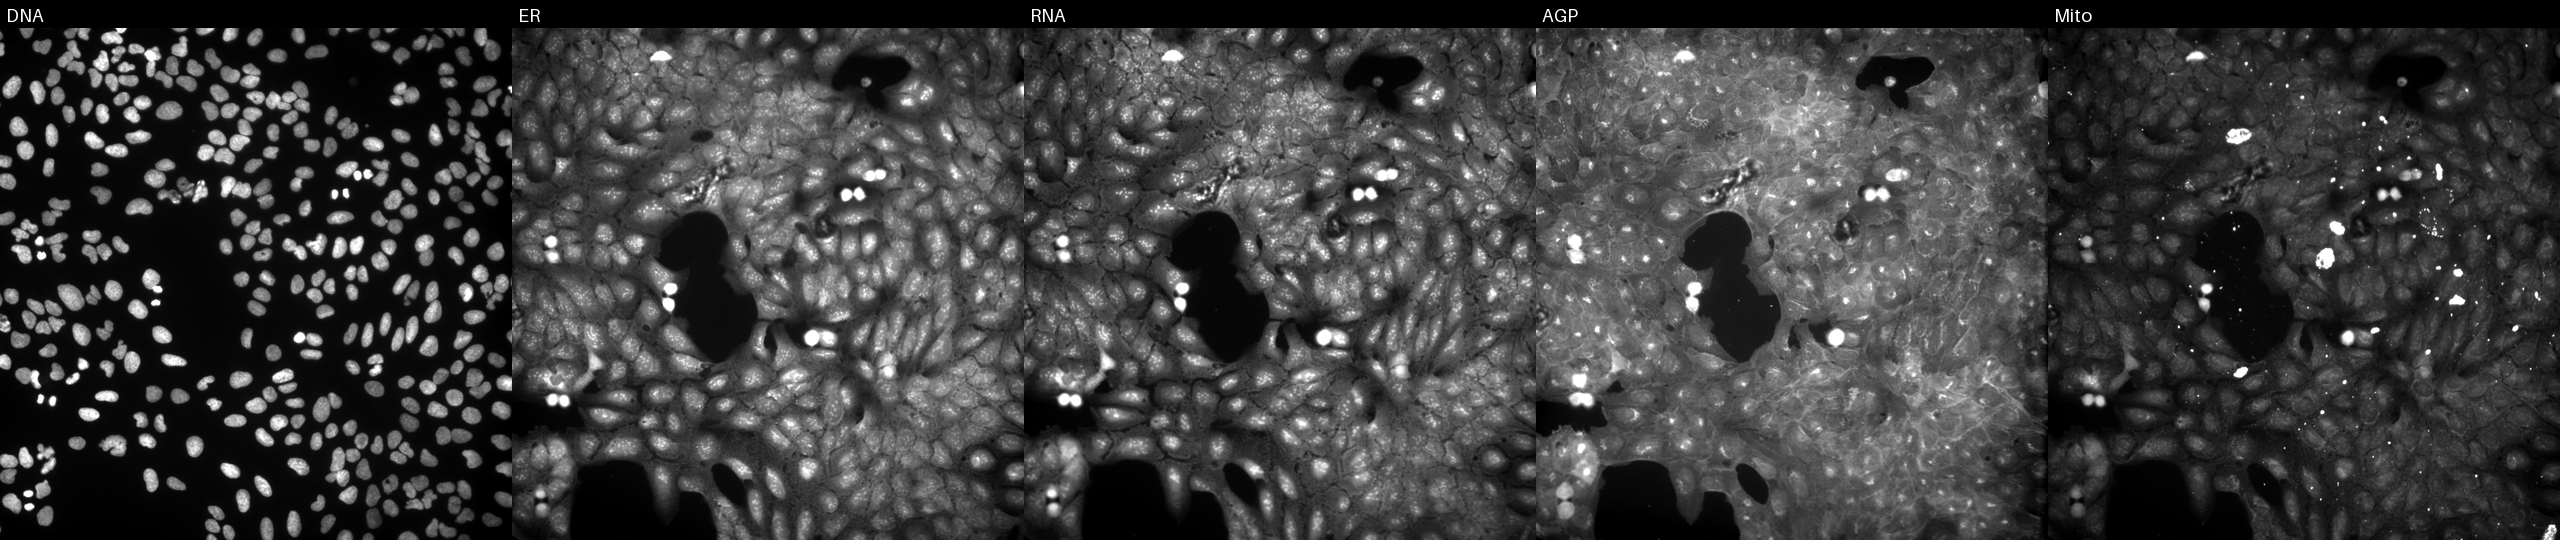
High-content fluorescence microscopy (Cell Painting). Cell line: U2OS. Perturbation: treated with a small-molecule compound. The five panels, left to right, show DNA (nuclei); ER (endoplasmic reticulum); RNA (nucleoli and cytoplasmic RNA); AGP (actin cytoskeleton, Golgi, and plasma membrane); Mito (mitochondria).